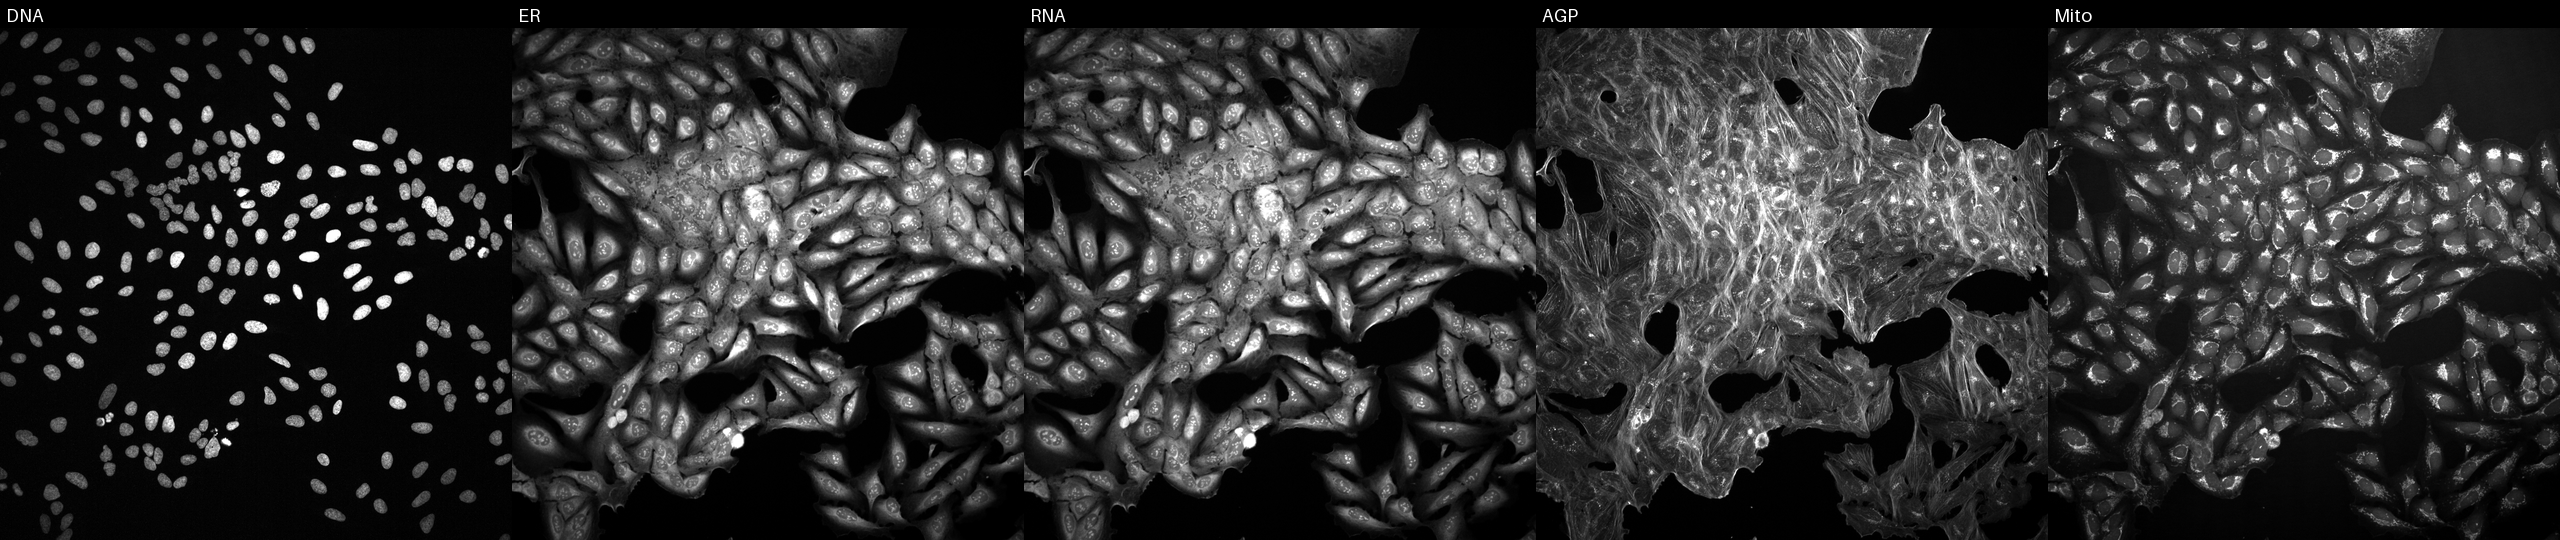
The five panels, left to right, show Hoechst 33342, concanavalin A, SYTO 14, phalloidin and WGA, MitoTracker. U2OS osteosarcoma cells perturbed with a small-molecule compound (InChIKey BCZUAADEACICHN-UHFFFAOYSA-N) [SMILES: Cn1cc(-c2ccc3nnc(Sc4ccc5ncccc5c4)n3n2)cn1]. Cell Painting assay, JUMP-CP dataset.